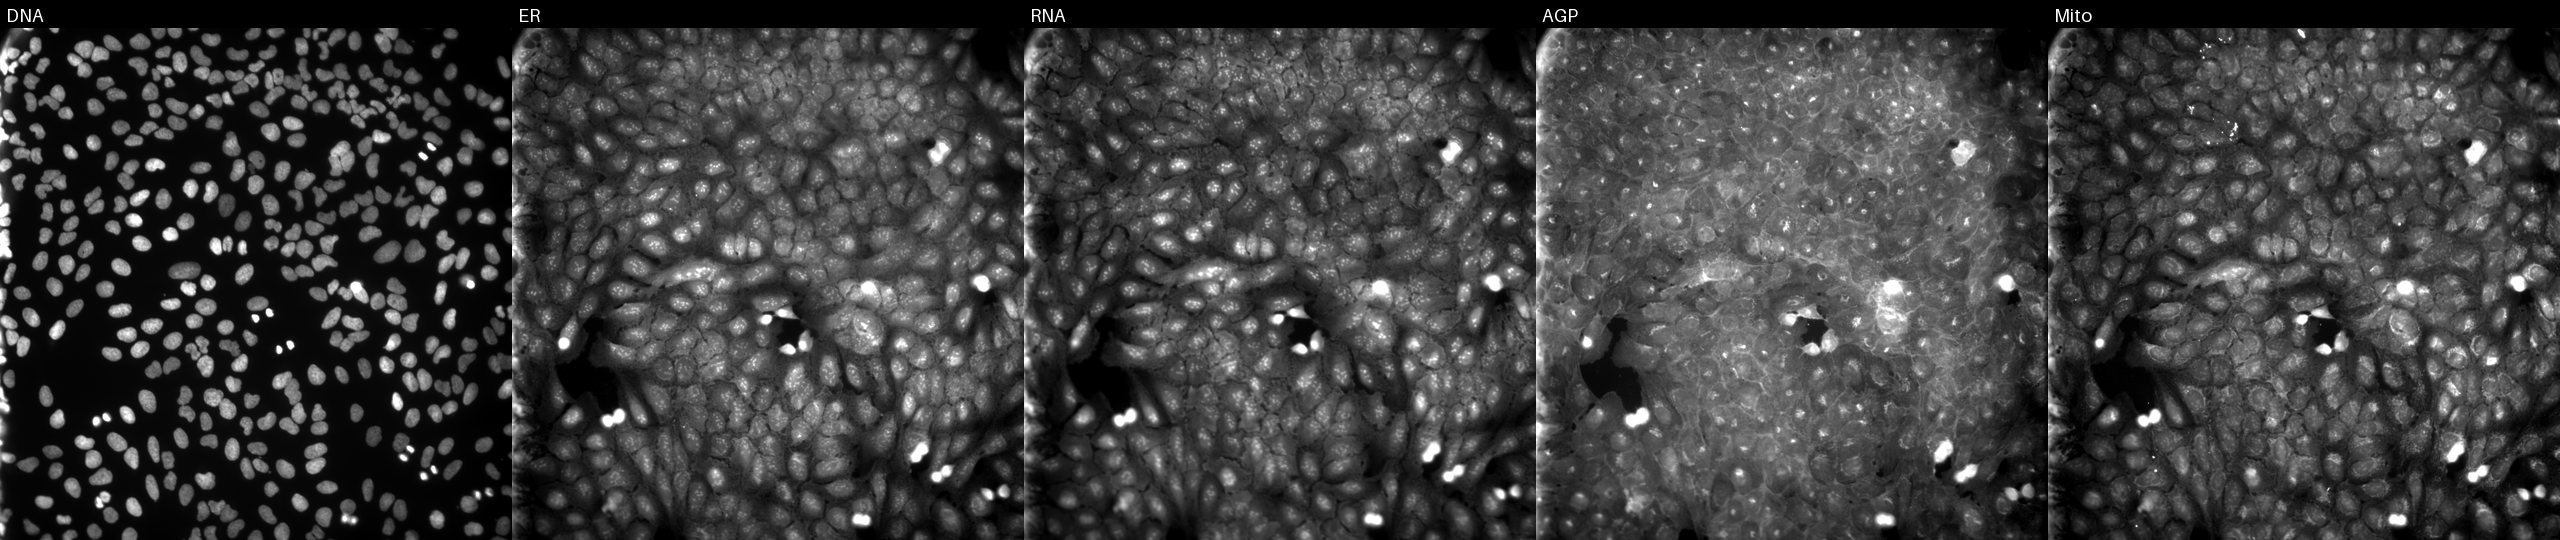
High-content fluorescence microscopy (Cell Painting). Cell line: U2OS. Perturbation: perturbed with a small-molecule compound (InChIKey GEQJHBXQHCOCPW-UHFFFAOYSA-N) (JUMP id JCP2022_024975). The five panels, left to right, show Hoechst 33342, concanavalin A, SYTO 14, phalloidin and WGA, MitoTracker.